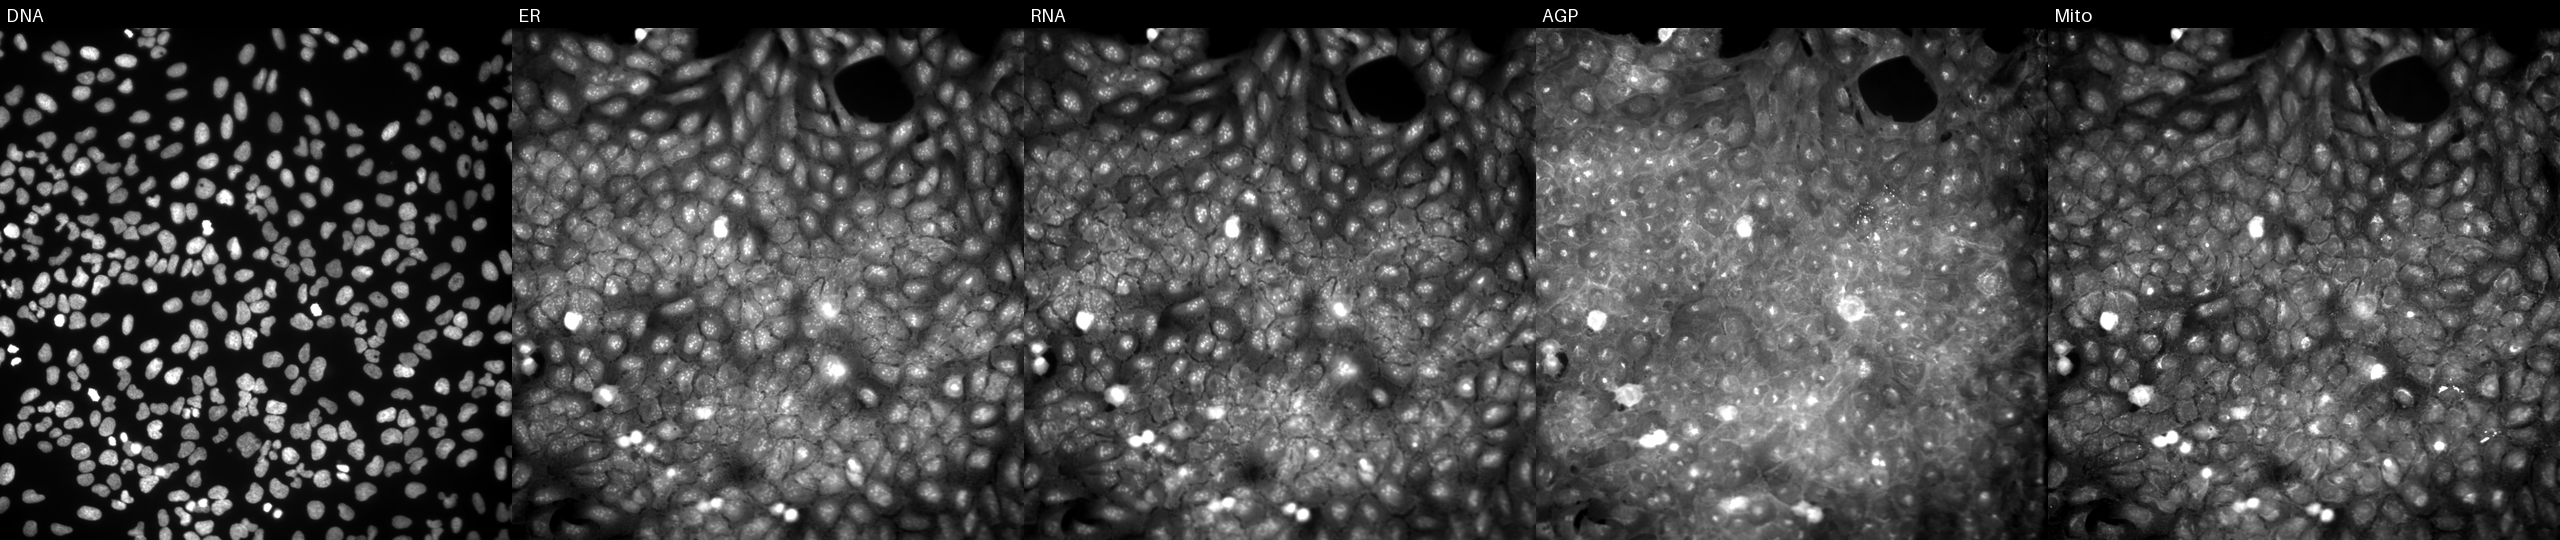
Five-channel Cell Painting image of U2OS cells treated with a small-molecule compound (InChIKey MODCLAYQINWZMO-UHFFFAOYSA-N). Panels show, left to right, DNA (nuclei); ER (endoplasmic reticulum); RNA (nucleoli and cytoplasmic RNA); AGP (actin cytoskeleton, Golgi, and plasma membrane); Mito (mitochondria). Source 9, plate GR00003382, well AB28.